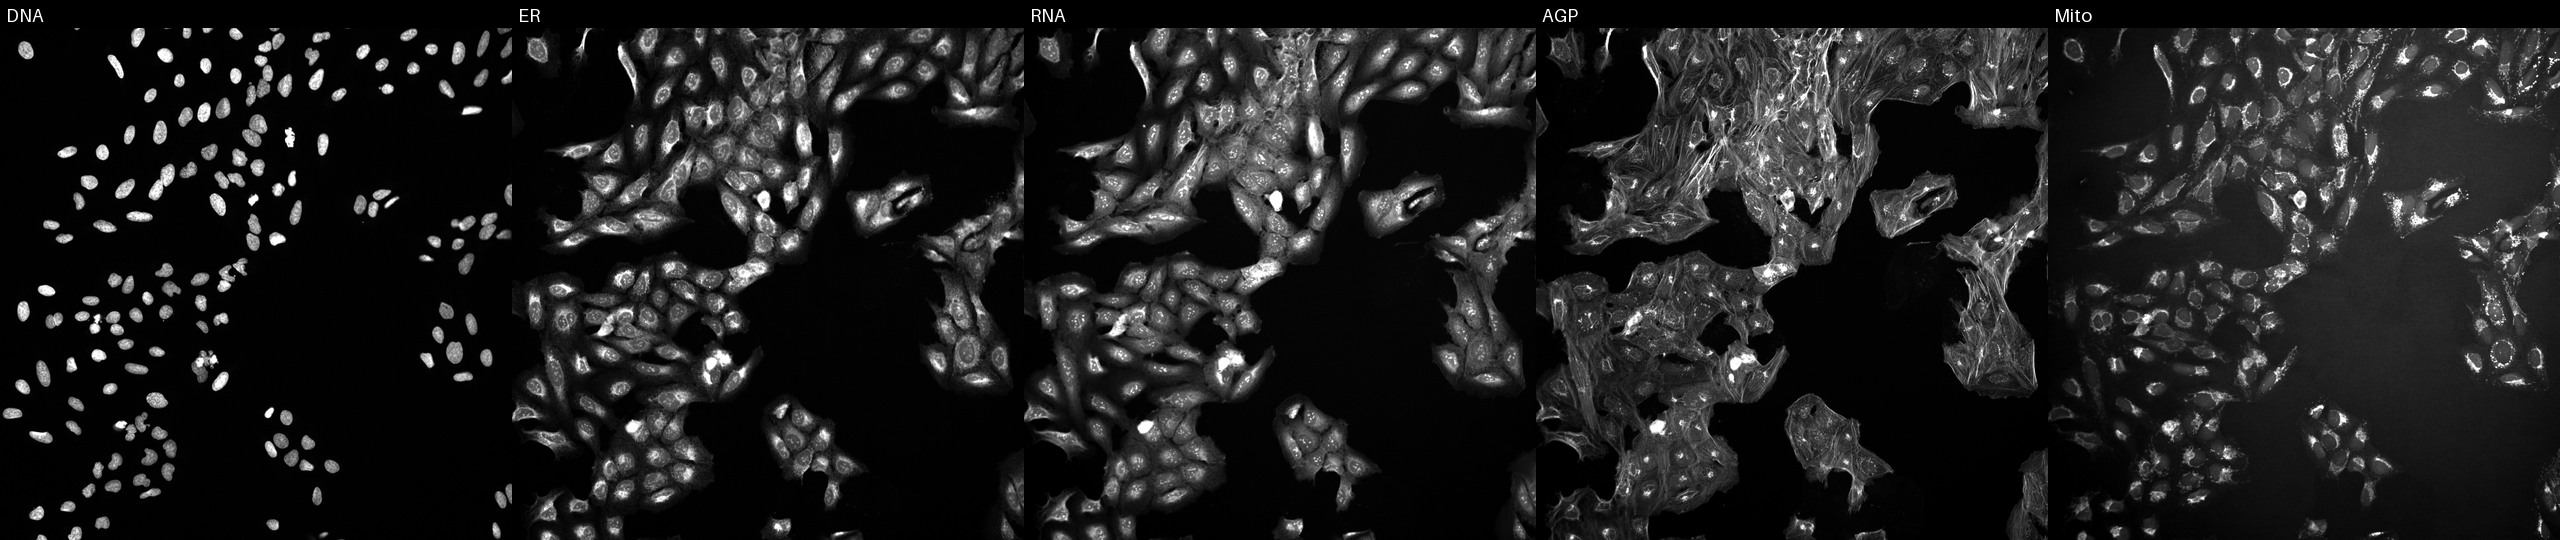
High-content fluorescence microscopy (Cell Painting). Cell line: U2OS. Perturbation: exposed to a small-molecule compound (JUMP id JCP2022_112952). The five panels, left to right, show Hoechst 33342, concanavalin A, SYTO 14, phalloidin and WGA, MitoTracker.